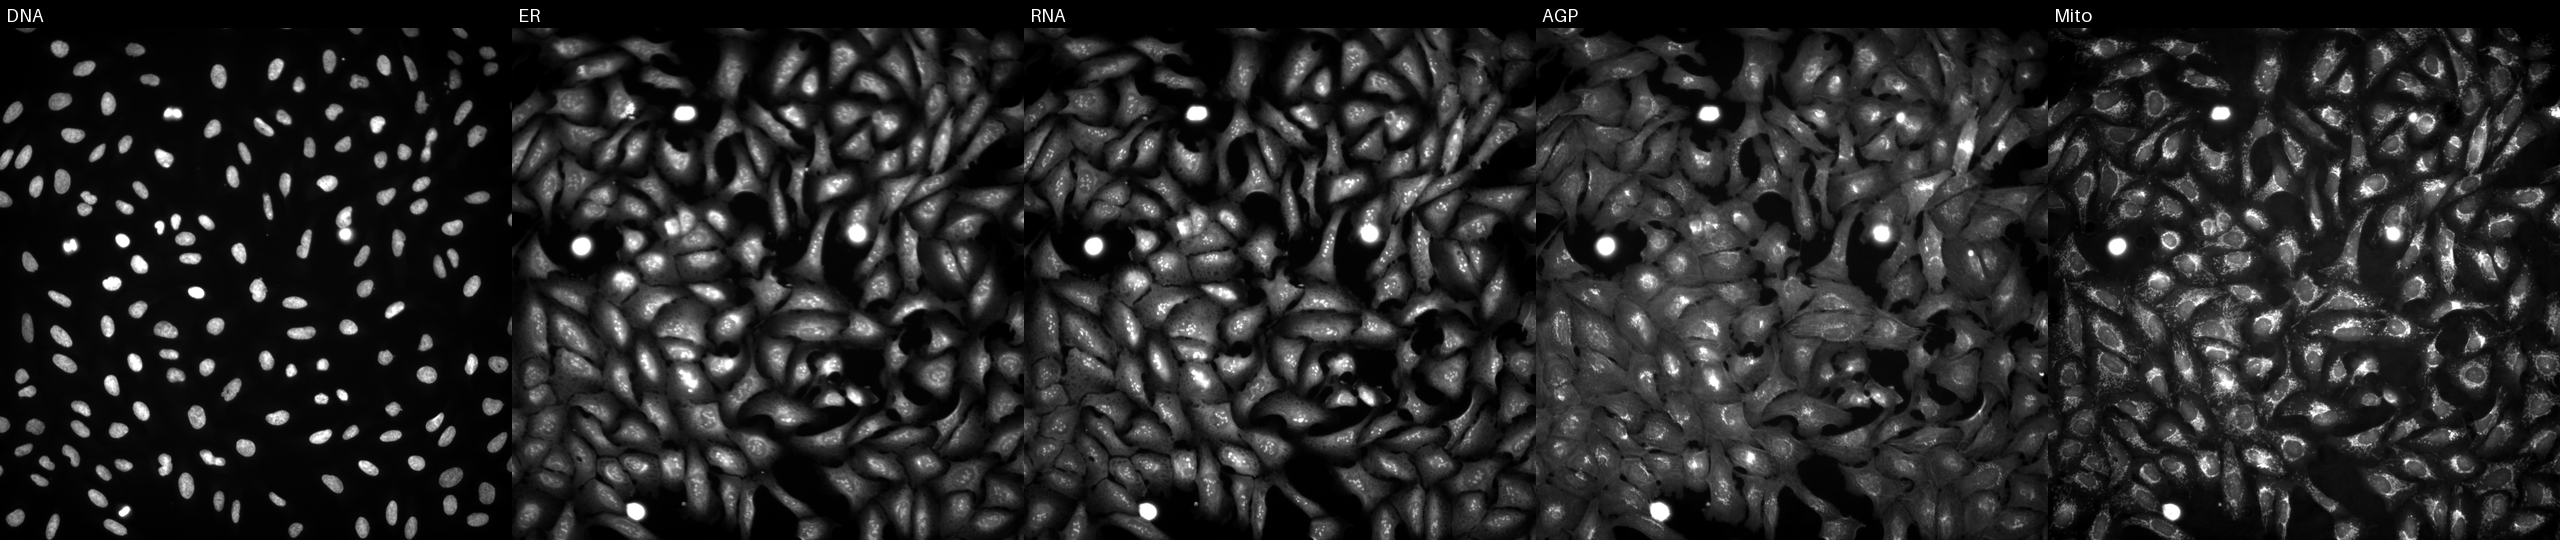
This image strip shows the five Cell Painting channels for a single field of U2OS cells with MITD1 overexpressed (ORF) (JUMP id JCP2022_904544). Channels (left→right): Hoechst 33342, concanavalin A, SYTO 14, phalloidin and WGA, MitoTracker. Source 4, plate BR00124787, well B08.